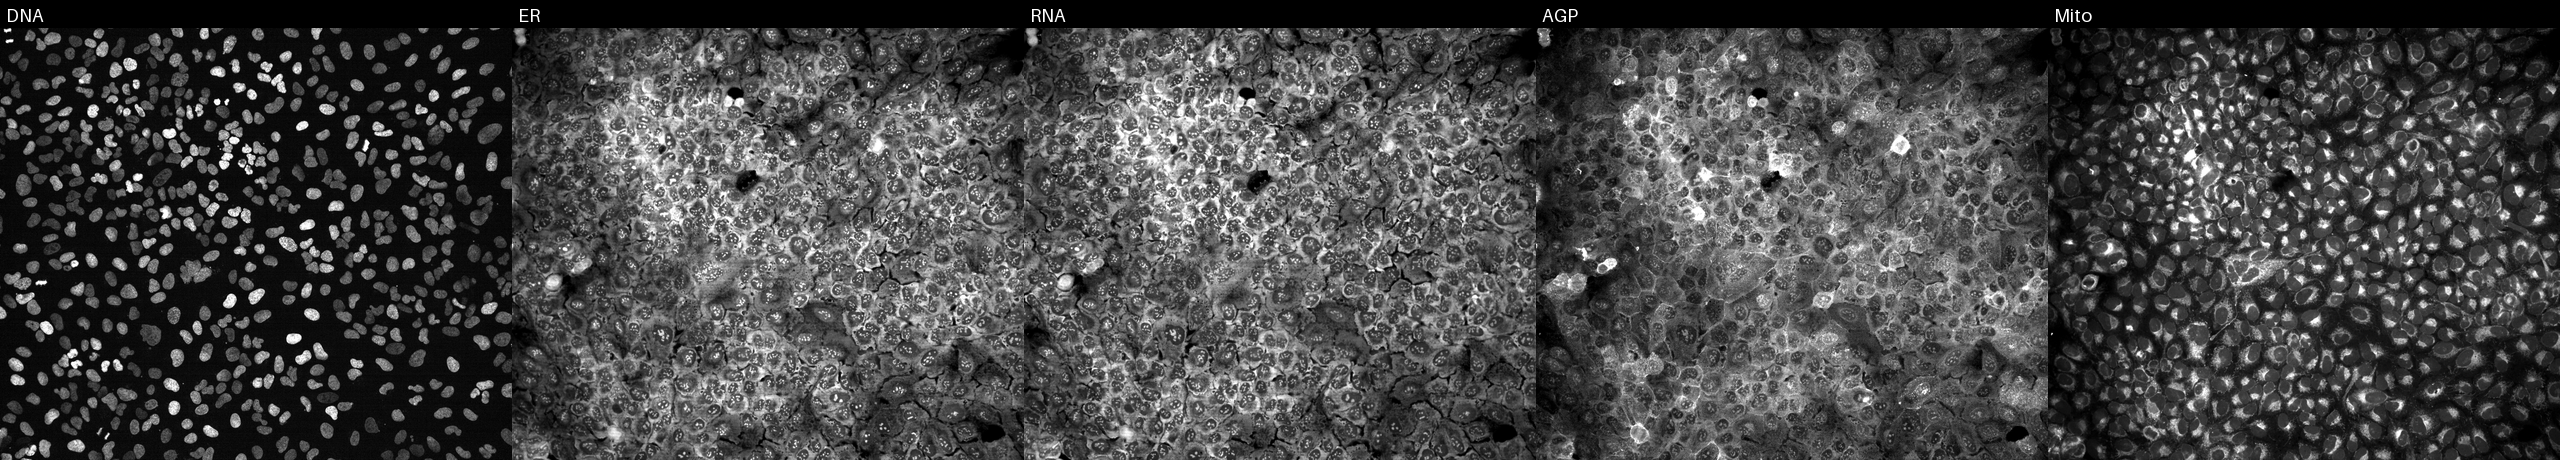
JUMP Cell Painting — CRISPR plate. U2OS cells CRISPR-edited to disrupt PMEL (JUMP id JCP2022_805293). From left to right: DNA, ER, RNA, AGP, and Mito. Source 13, plate CP-CC9-R4-03, well H22.